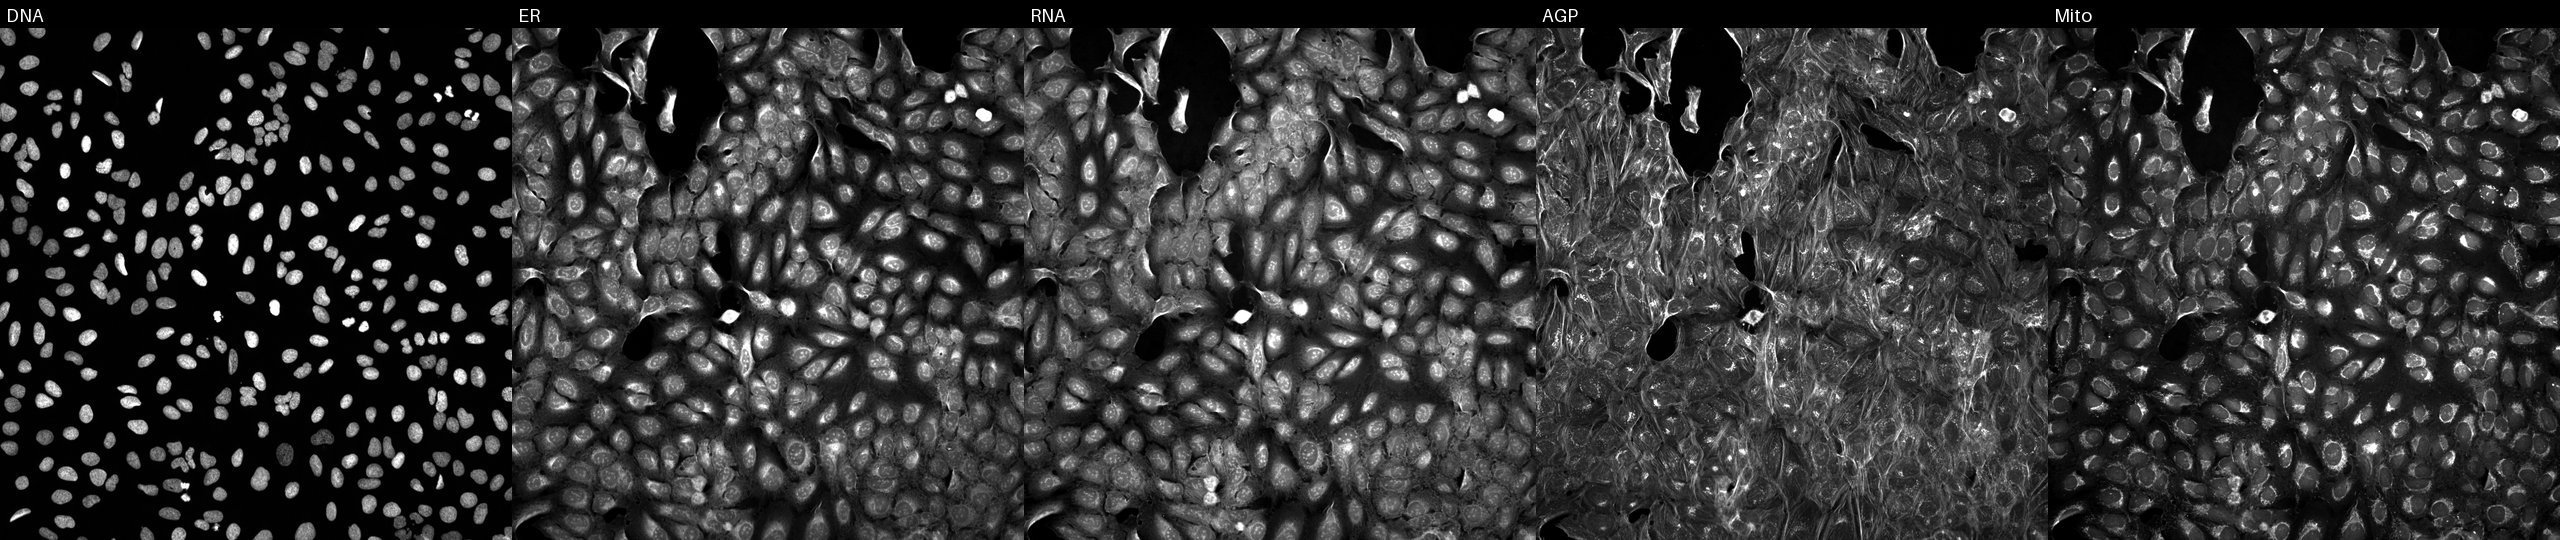
Channels (left→right): Hoechst 33342, concanavalin A, SYTO 14, phalloidin and WGA, MitoTracker. U2OS osteosarcoma cells exposed to DMSO alone as a negative control. Cell Painting assay, JUMP-CP dataset. Source 5, plate ACPJUM032, well O12.